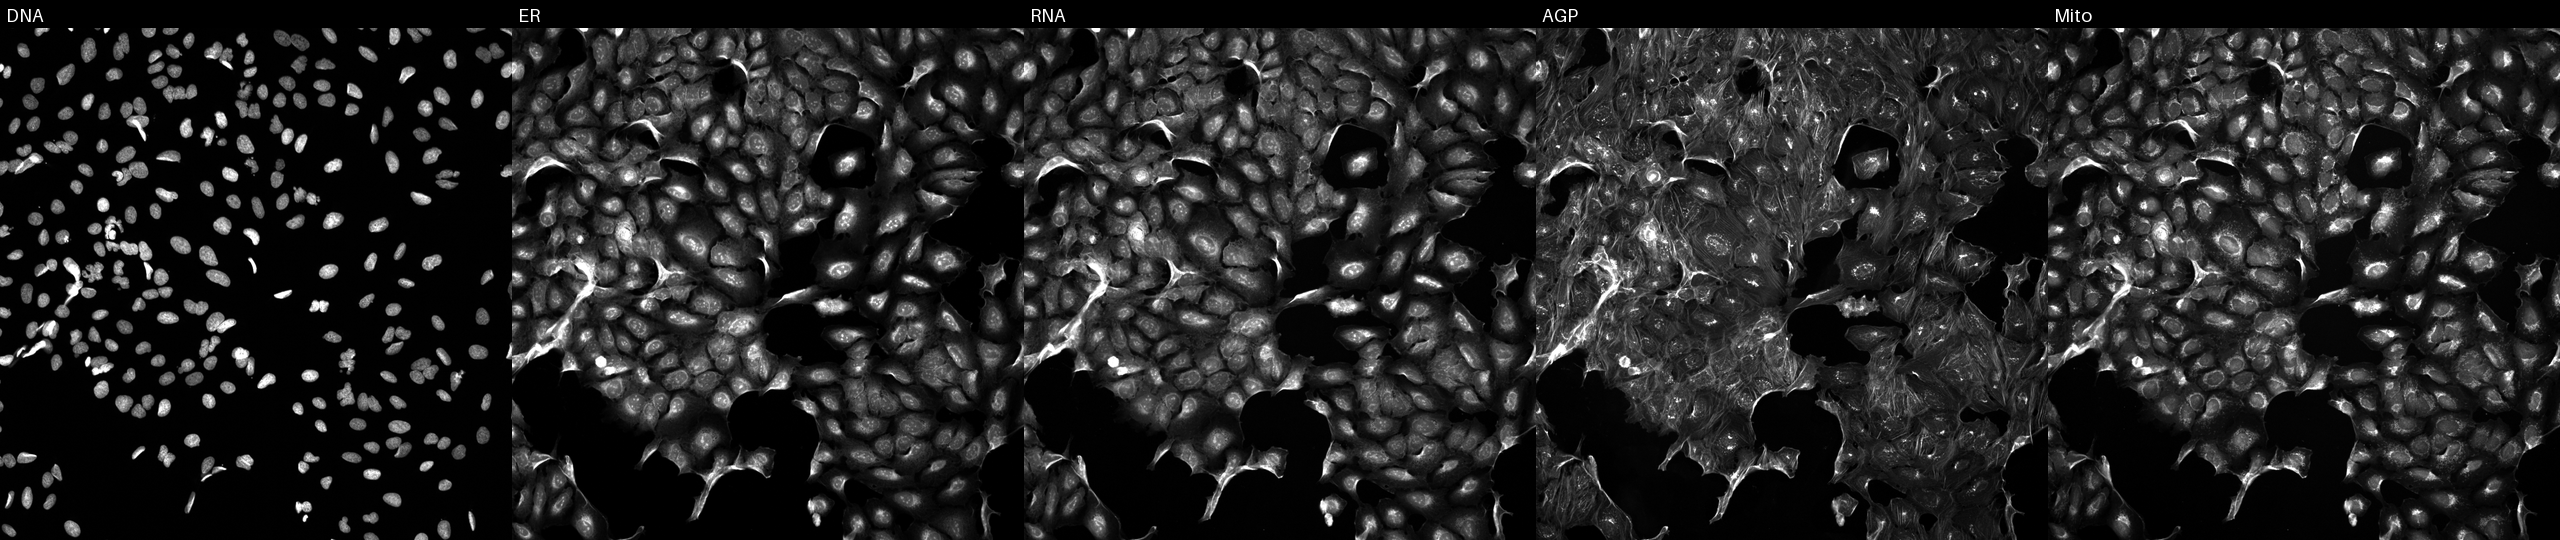
High-content fluorescence microscopy (Cell Painting). Cell line: U2OS. Perturbation: exposed to the positive-control compound TC-S-7004 (JUMP id JCP2022_012818). Channels (left→right): DNA, ER, RNA, AGP, and Mito.